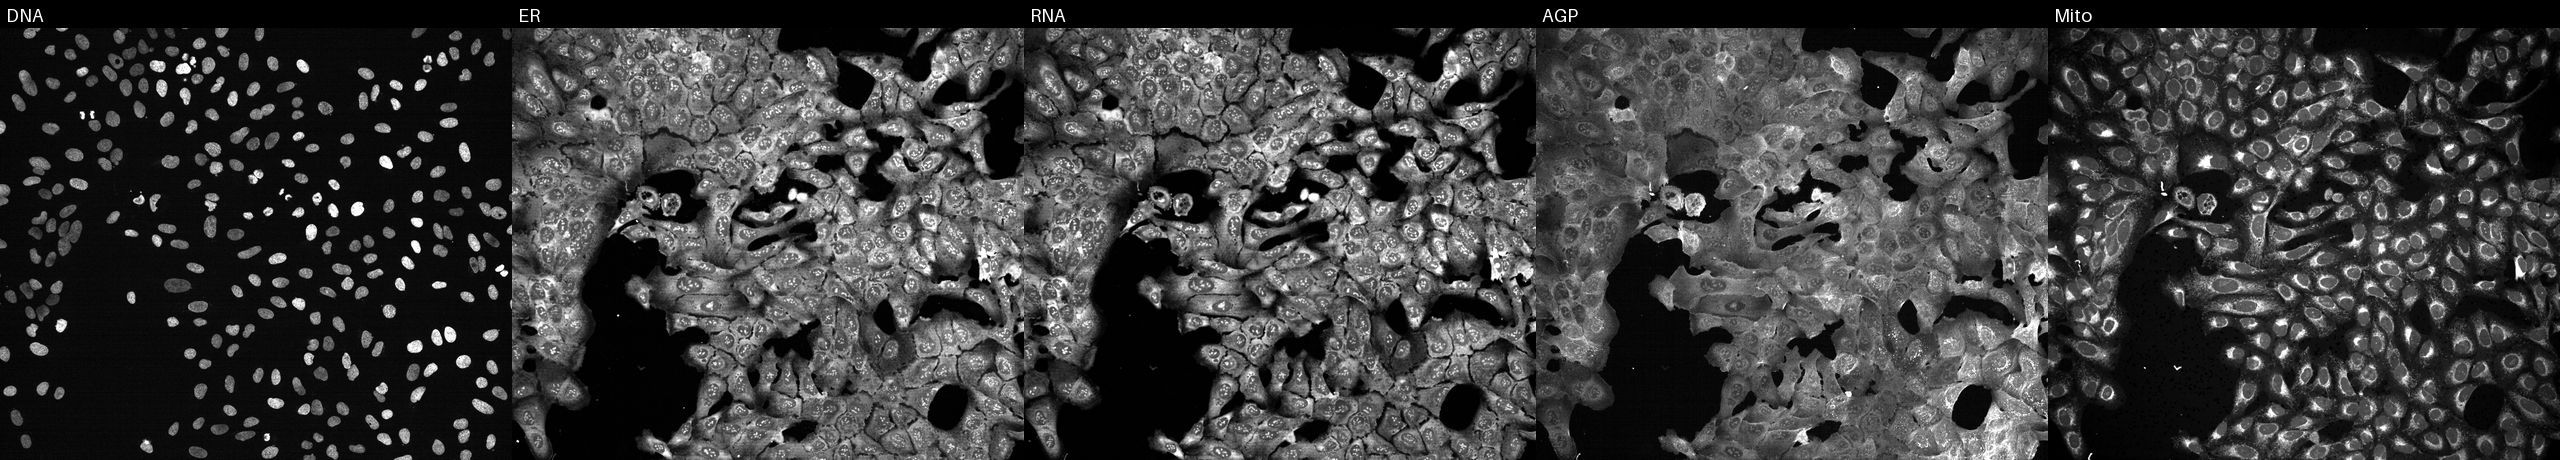
Five-channel Cell Painting image of U2OS cells following CRISPR knockout of ANGPTL3 (JUMP id JCP2022_800458). From left to right: DNA, ER, RNA, AGP, and Mito. Source 13, plate CP-CC9-R2-01, well F08.